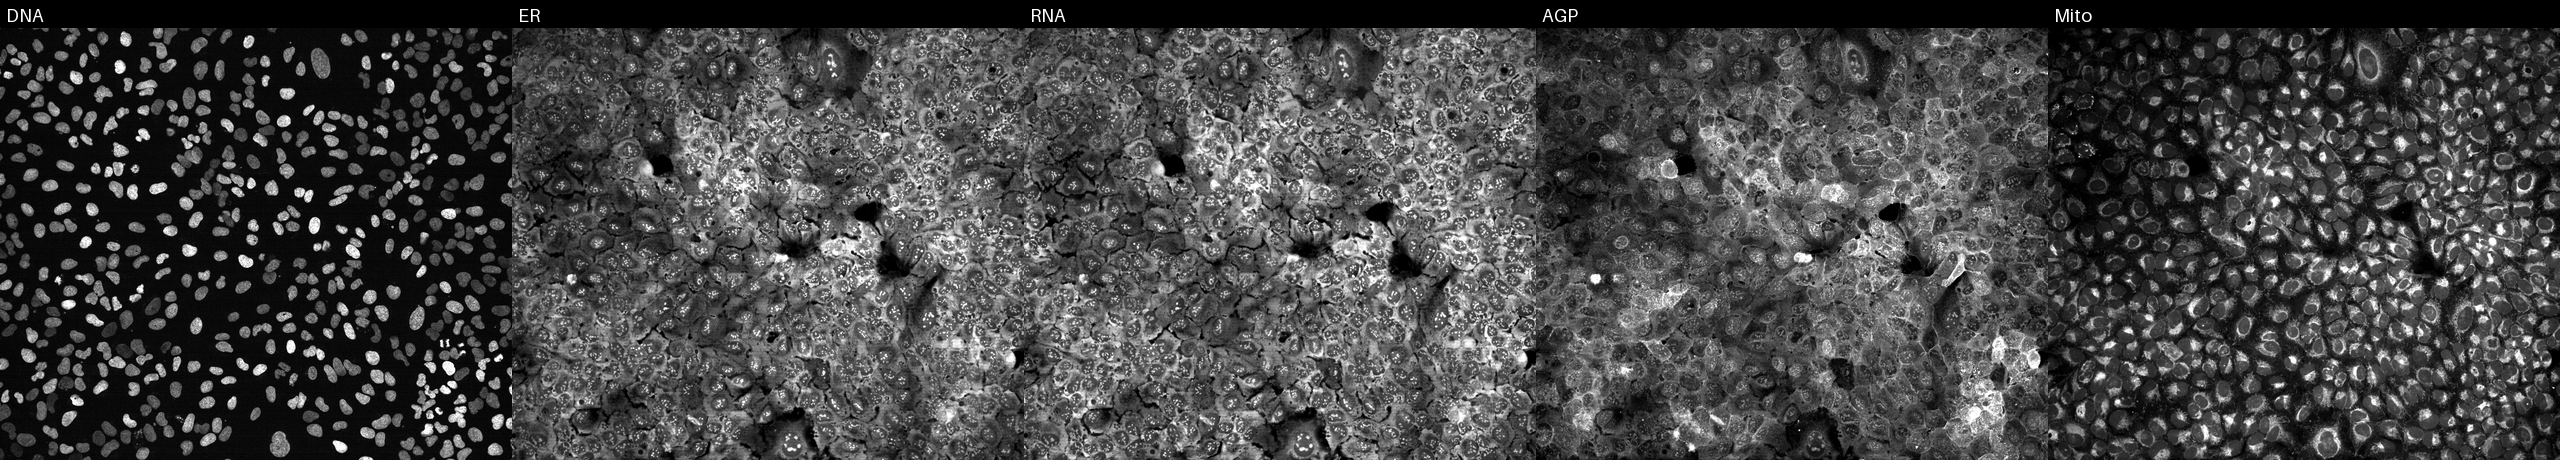
U2OS cells, Cell Painting assay, with B3GNT6 knocked out by CRISPR. Panels show, left to right, Hoechst 33342, concanavalin A, SYTO 14, phalloidin and WGA, MitoTracker. Each panel is percentile-stretched 16-bit fluorescence. Source 13, plate CP-CC9-R4-04, well C19.